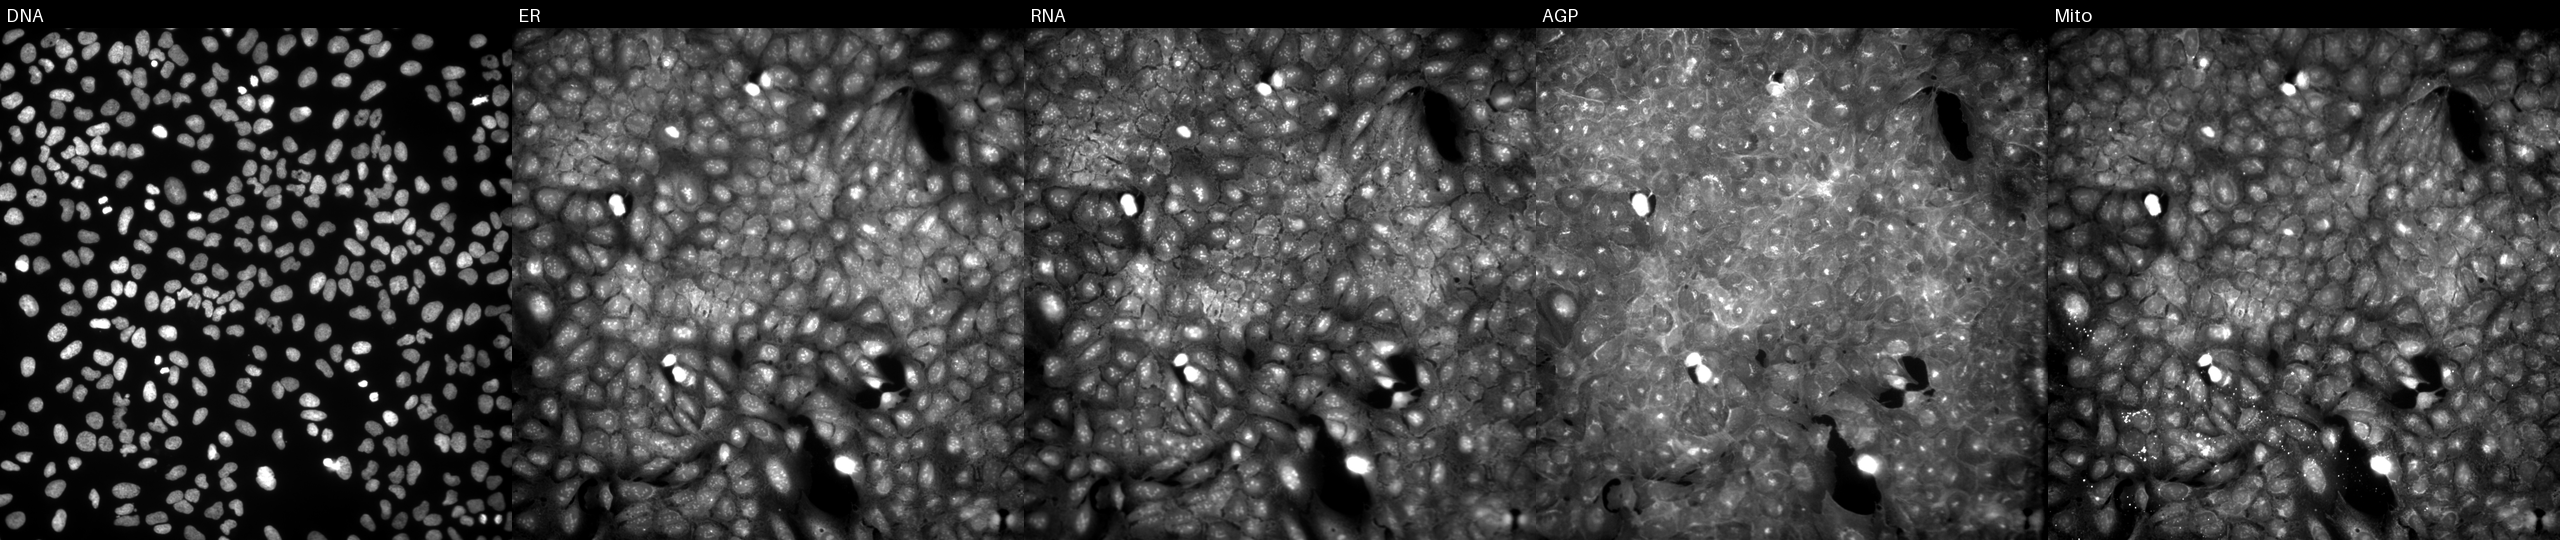
Panels show, left to right, DNA, ER, RNA, AGP, and Mito. U2OS osteosarcoma cells treated with a small-molecule compound (InChIKey ZZSZZRNJRUNDTK-UHFFFAOYSA-N) (JUMP id JCP2022_116706). Cell Painting assay, JUMP-CP dataset.